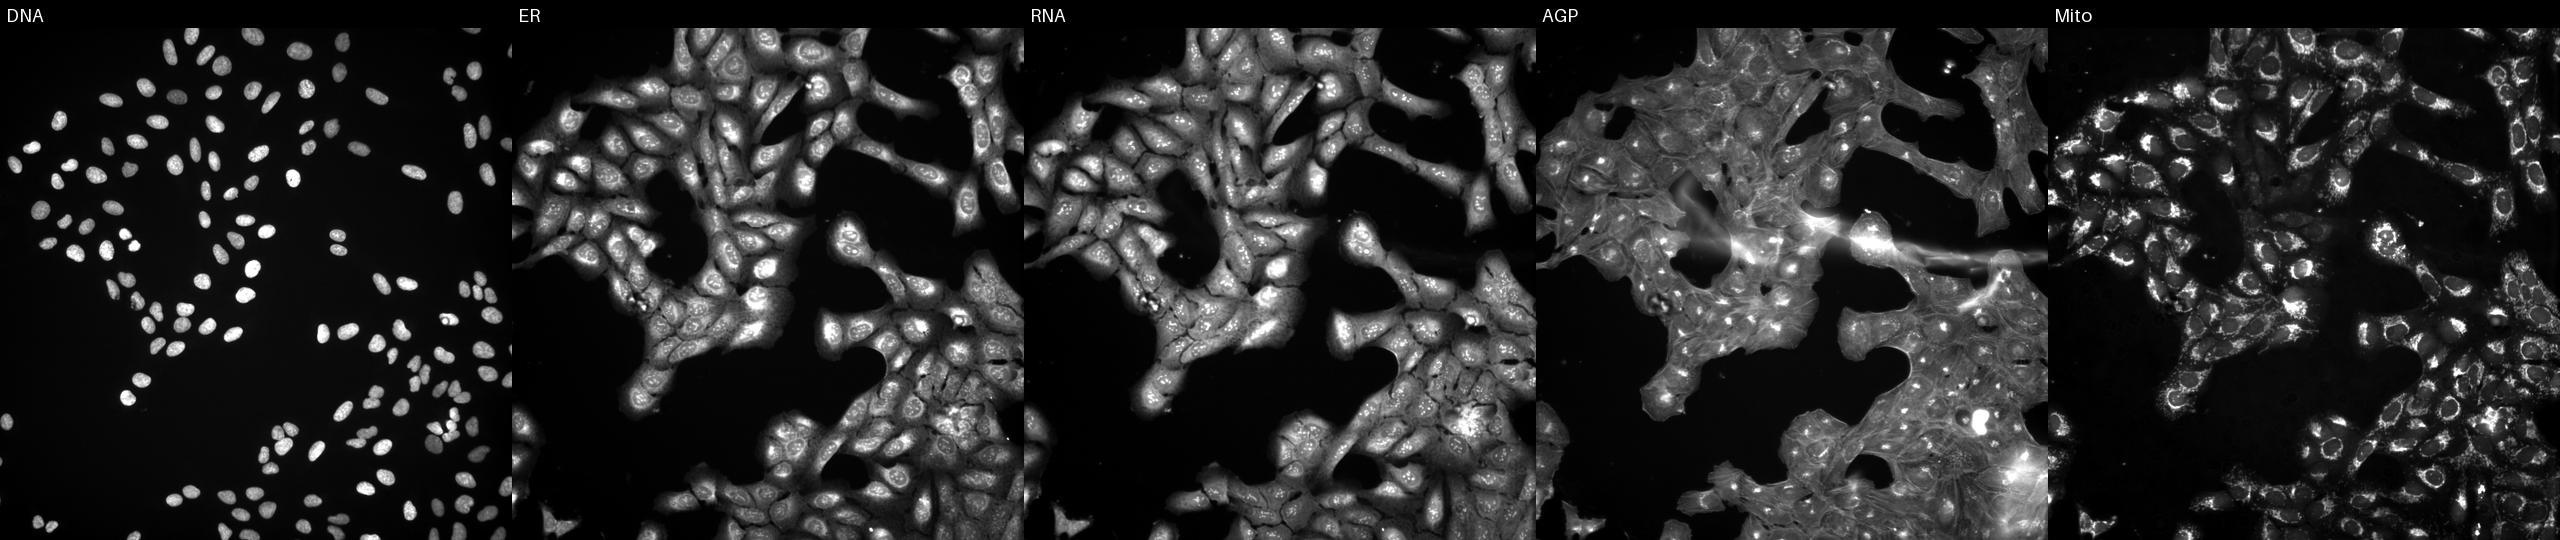
Five-channel Cell Painting image of U2OS cells exposed to a small-molecule compound (InChIKey GGMWRHLBPHTQKO-UHFFFAOYSA-N). Panels show, left to right, DNA (nuclei); ER (endoplasmic reticulum); RNA (nucleoli and cytoplasmic RNA); AGP (actin cytoskeleton, Golgi, and plasma membrane); Mito (mitochondria). Source 3, plate BR5867a3, well N14.